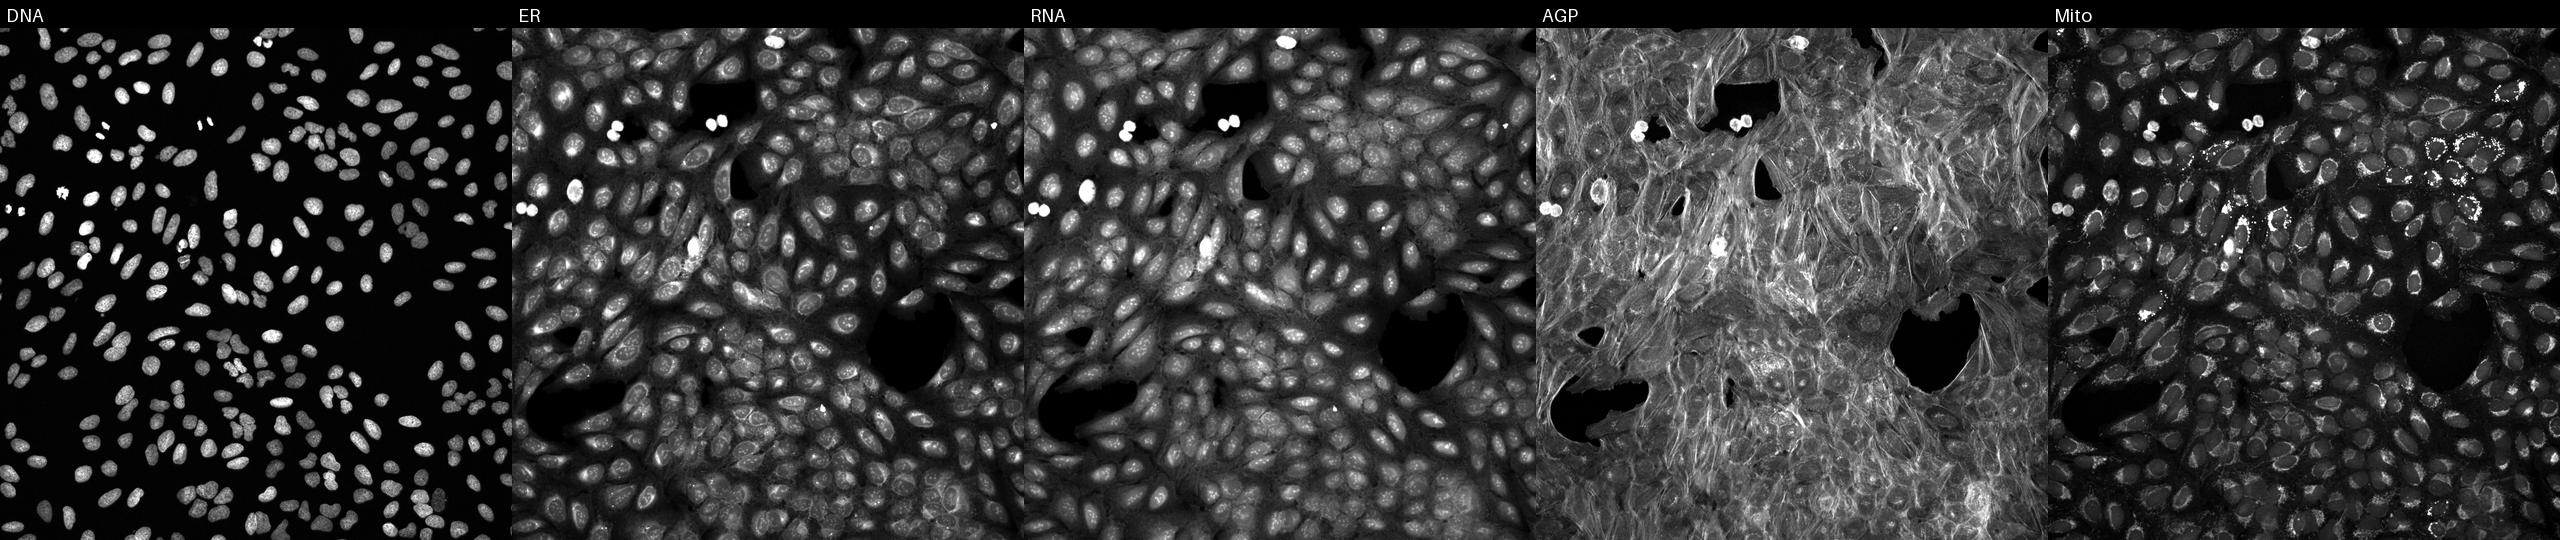
This image strip shows the five Cell Painting channels for a single field of U2OS cells perturbed with a small-molecule compound (InChIKey WTMHTLCBUVZQKF-UHFFFAOYSA-N) [SMILES: Cc1cc(CNC(=O)C2CCCN(S(=O)(=O)c3cnn(C)c3C)C2)nn1C] (JUMP id JCP2022_101091). From left to right: DNA (nuclei); ER (endoplasmic reticulum); RNA (nucleoli and cytoplasmic RNA); AGP (actin cytoskeleton, Golgi, and plasma membrane); Mito (mitochondria).